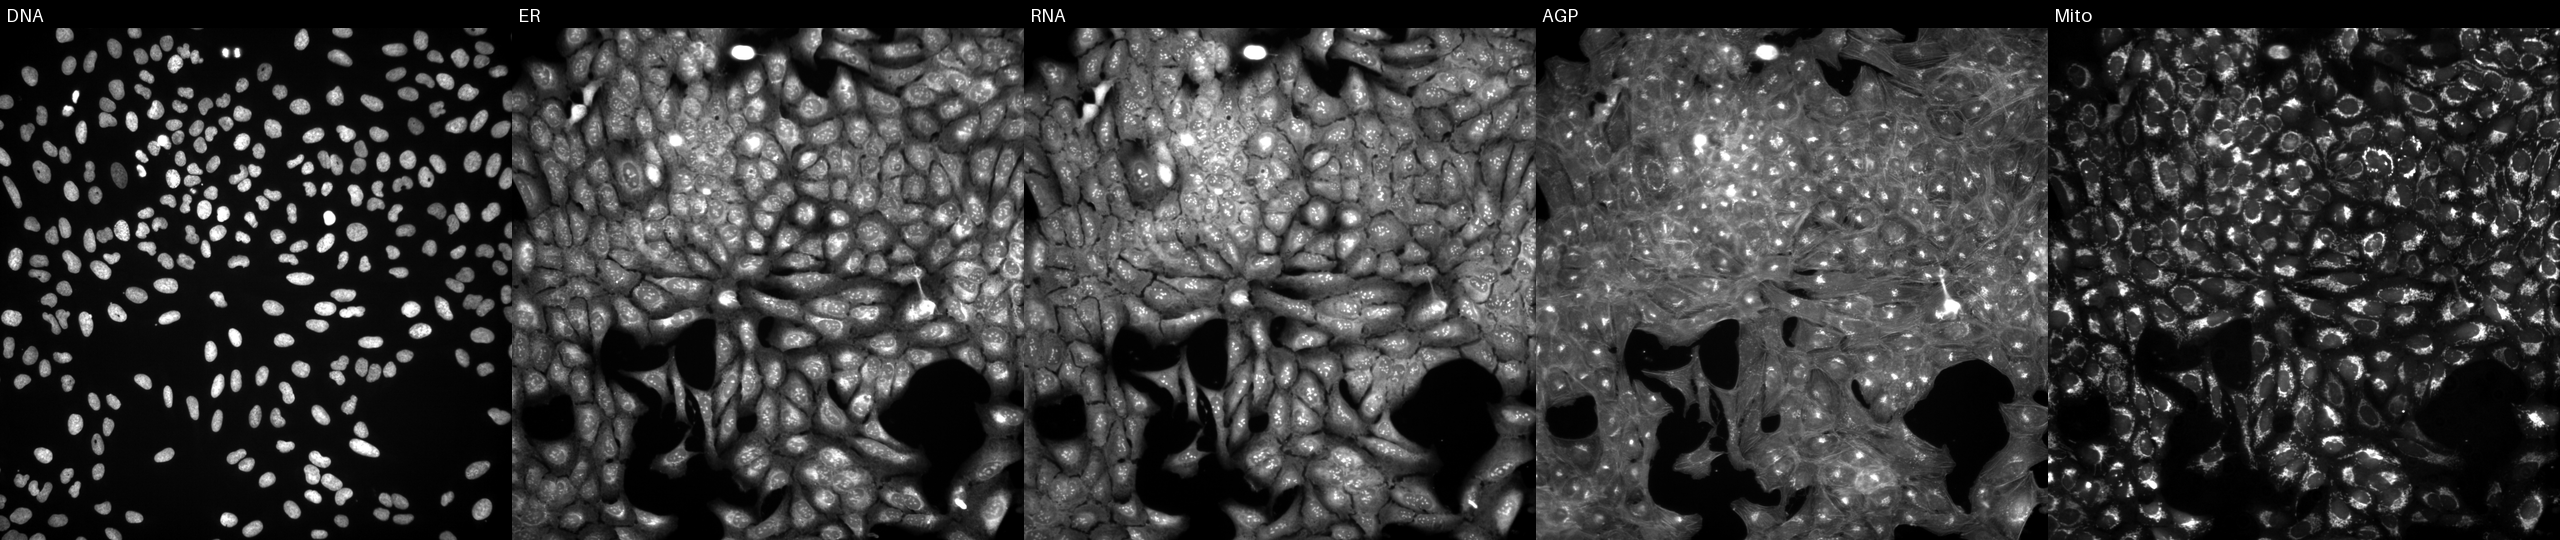
U2OS cells, Cell Painting assay, treated with DMSO vehicle only (negative control). Panels show, left to right, Hoechst 33342, concanavalin A, SYTO 14, phalloidin and WGA, MitoTracker. Each panel is percentile-stretched 16-bit fluorescence.